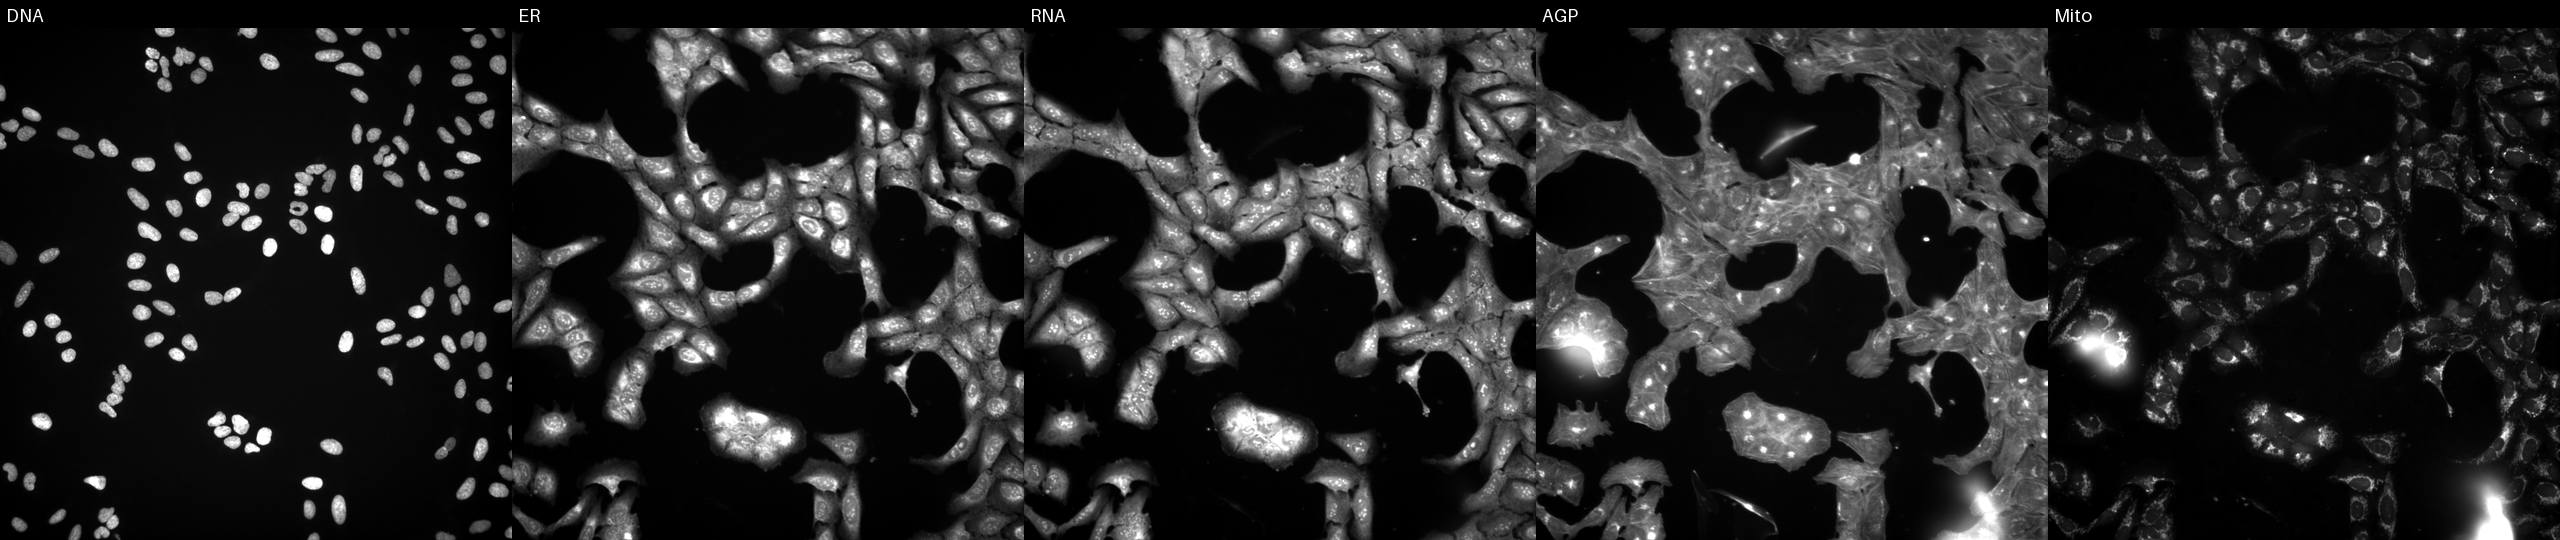
Five-channel Cell Painting image of U2OS cells treated with a small-molecule compound (InChIKey QTDOBONYIRTGJX-UHFFFAOYSA-N). The five panels, left to right, show DNA, ER, RNA, AGP, and Mito.